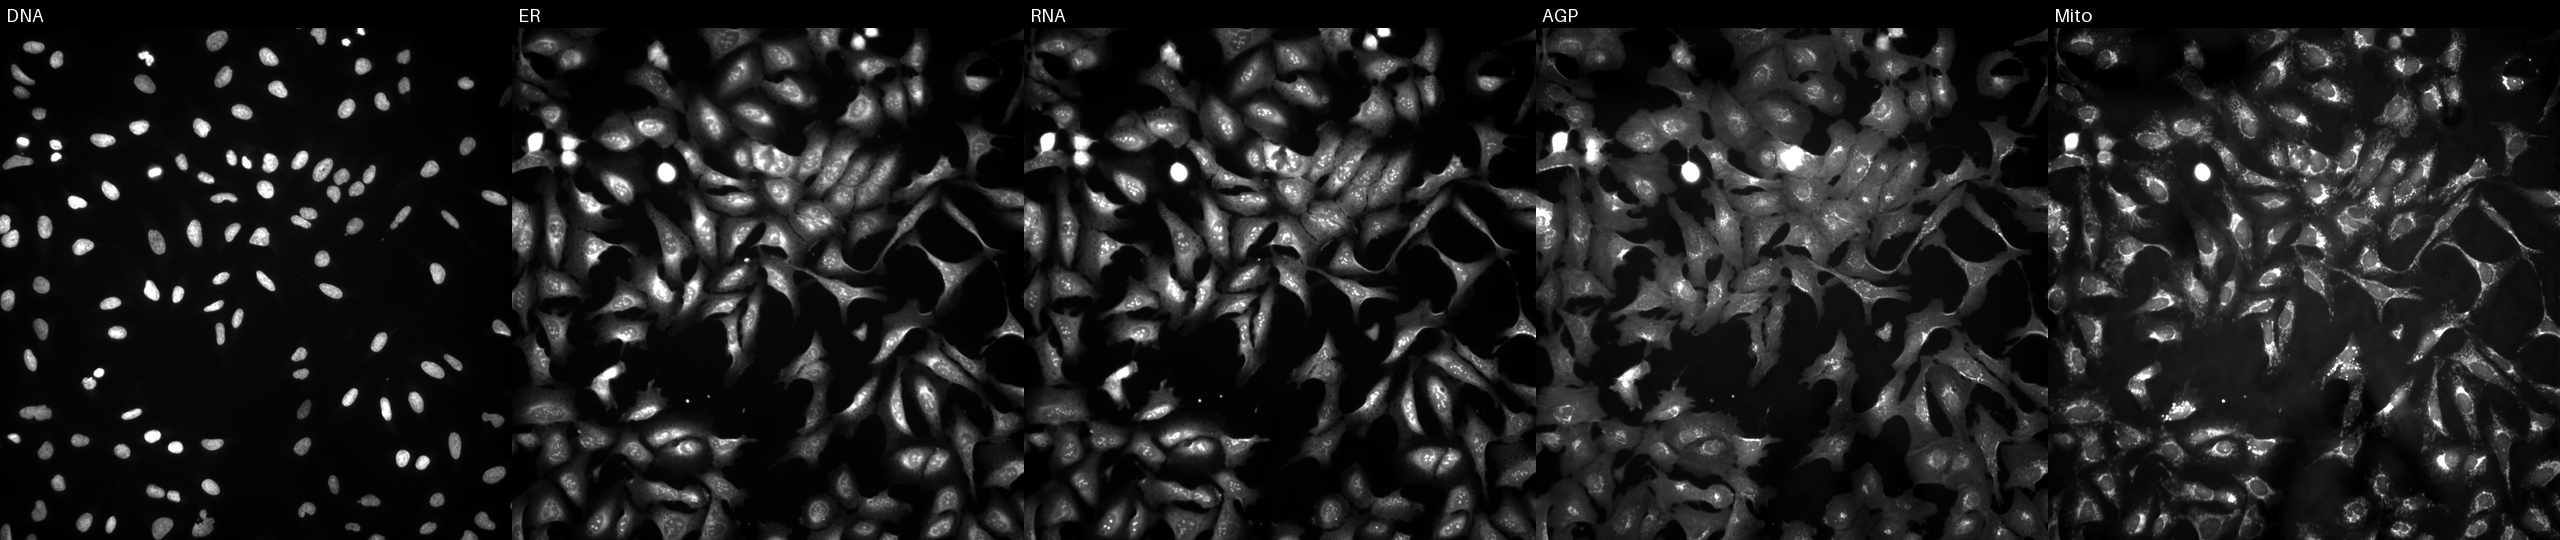
JUMP Cell Painting — ORF plate. U2OS cells untreated (empty-well control) (JUMP id JCP2022_999999). Panels show, left to right, DNA, ER, RNA, AGP, and Mito. Source 4, plate BR00121543, well E15.